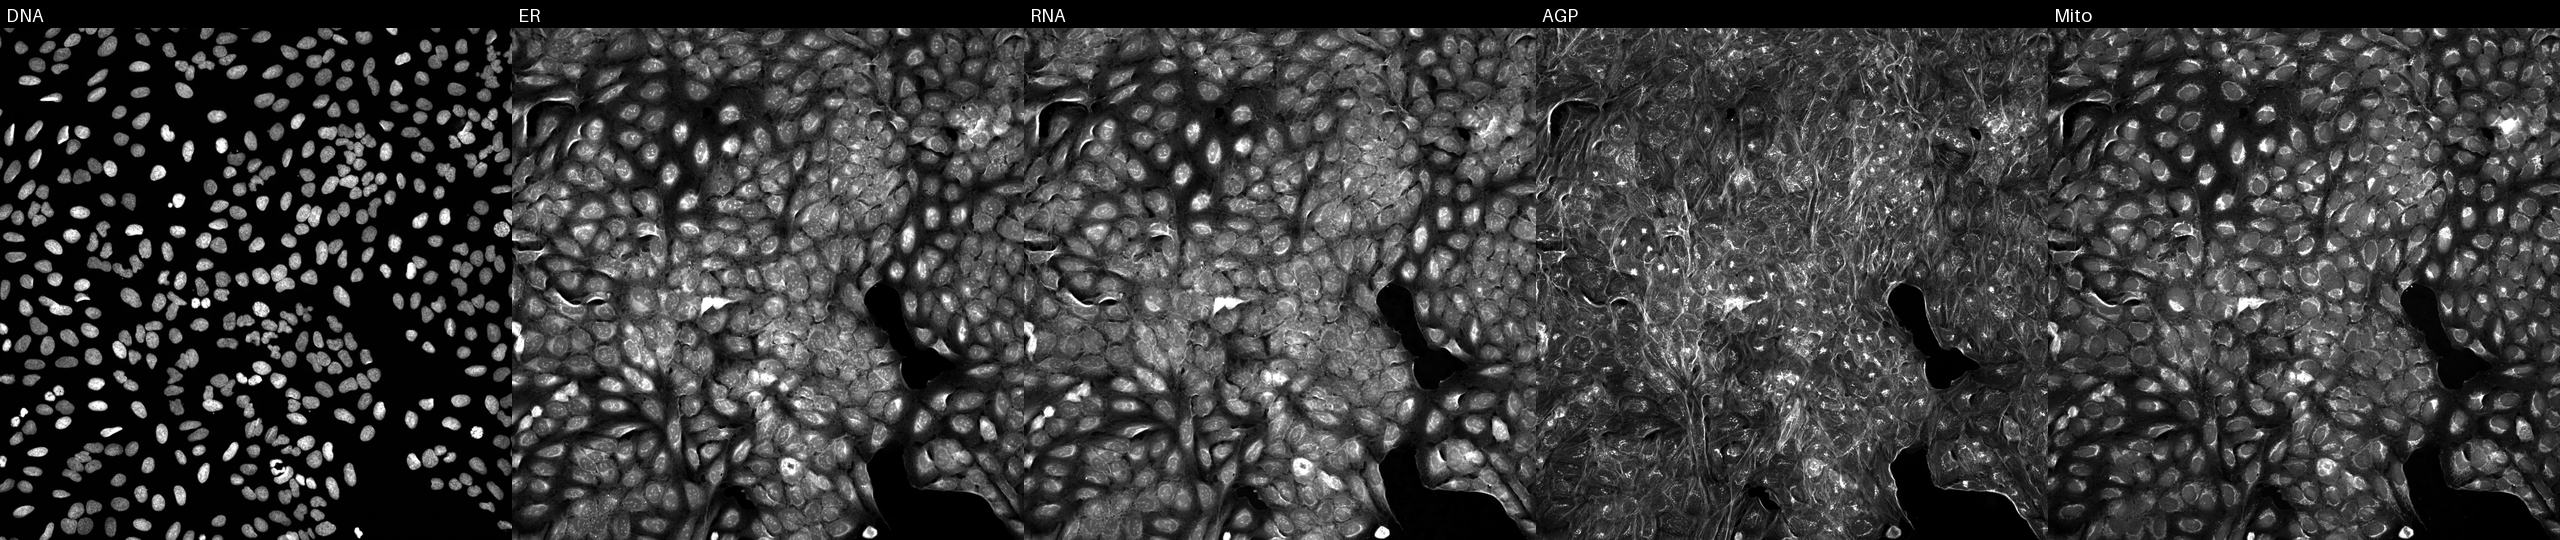
This image strip shows the five Cell Painting channels for a single field of U2OS cells exposed to a small-molecule compound (InChIKey CSIANPPCIGGDGG-UHFFFAOYSA-N) (JUMP id JCP2022_013134). Channels (left→right): Hoechst 33342, concanavalin A, SYTO 14, phalloidin and WGA, MitoTracker.